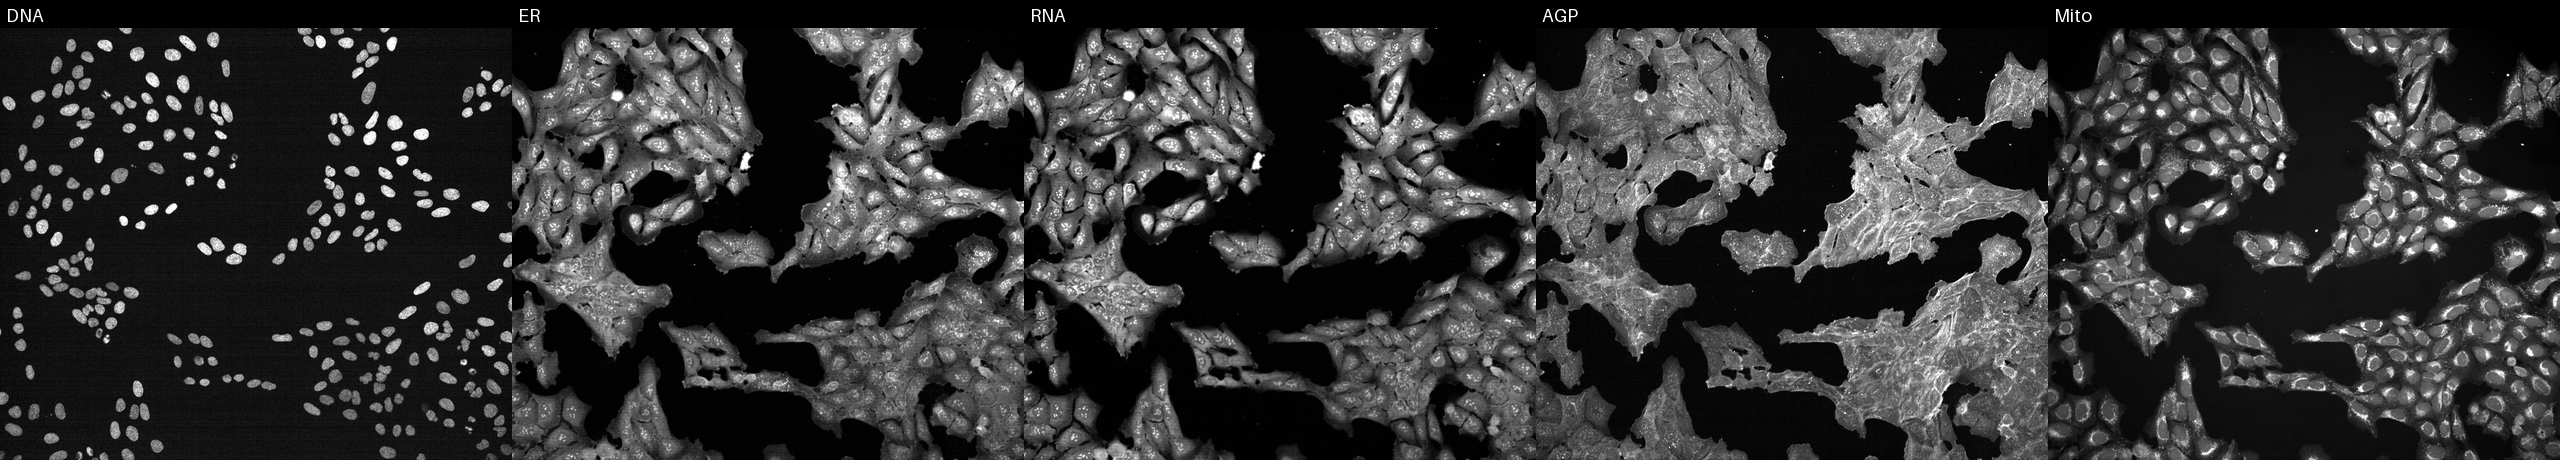
From left to right: Hoechst 33342, concanavalin A, SYTO 14, phalloidin and WGA, MitoTracker. U2OS osteosarcoma cells treated with DMSO vehicle only (negative control) (JUMP id JCP2022_033924). Cell Painting assay, JUMP-CP dataset.